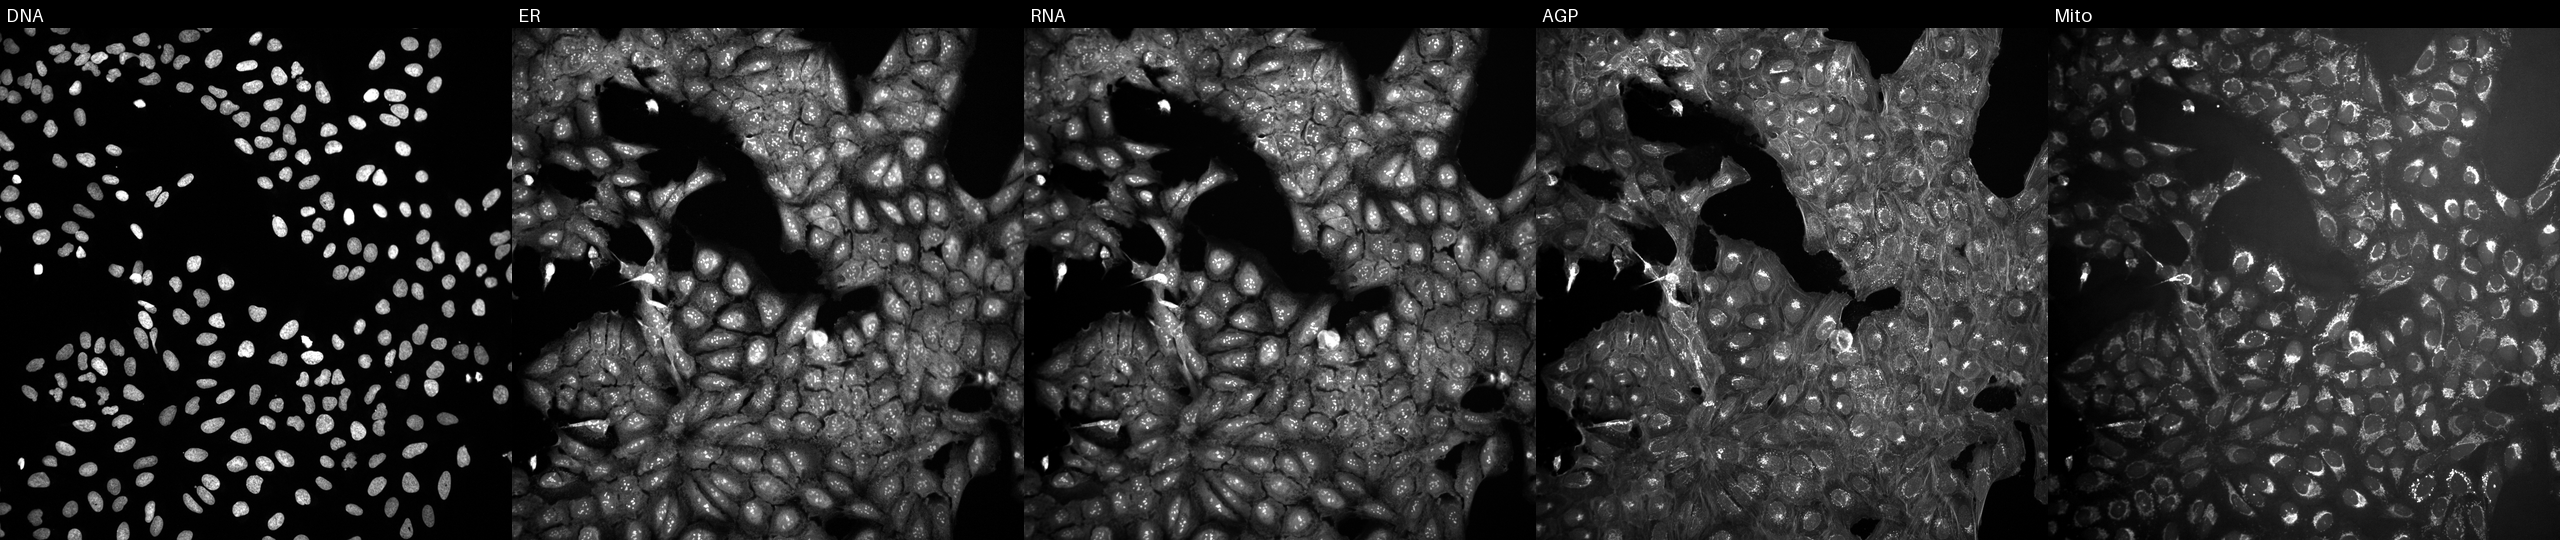
JUMP Cell Painting — COMPOUND plate. U2OS cells untreated (empty-well control) (JUMP id JCP2022_999999). The five panels, left to right, show Hoechst 33342, concanavalin A, SYTO 14, phalloidin and WGA, MitoTracker. Source 10, plate Dest210531-152149, well H18.